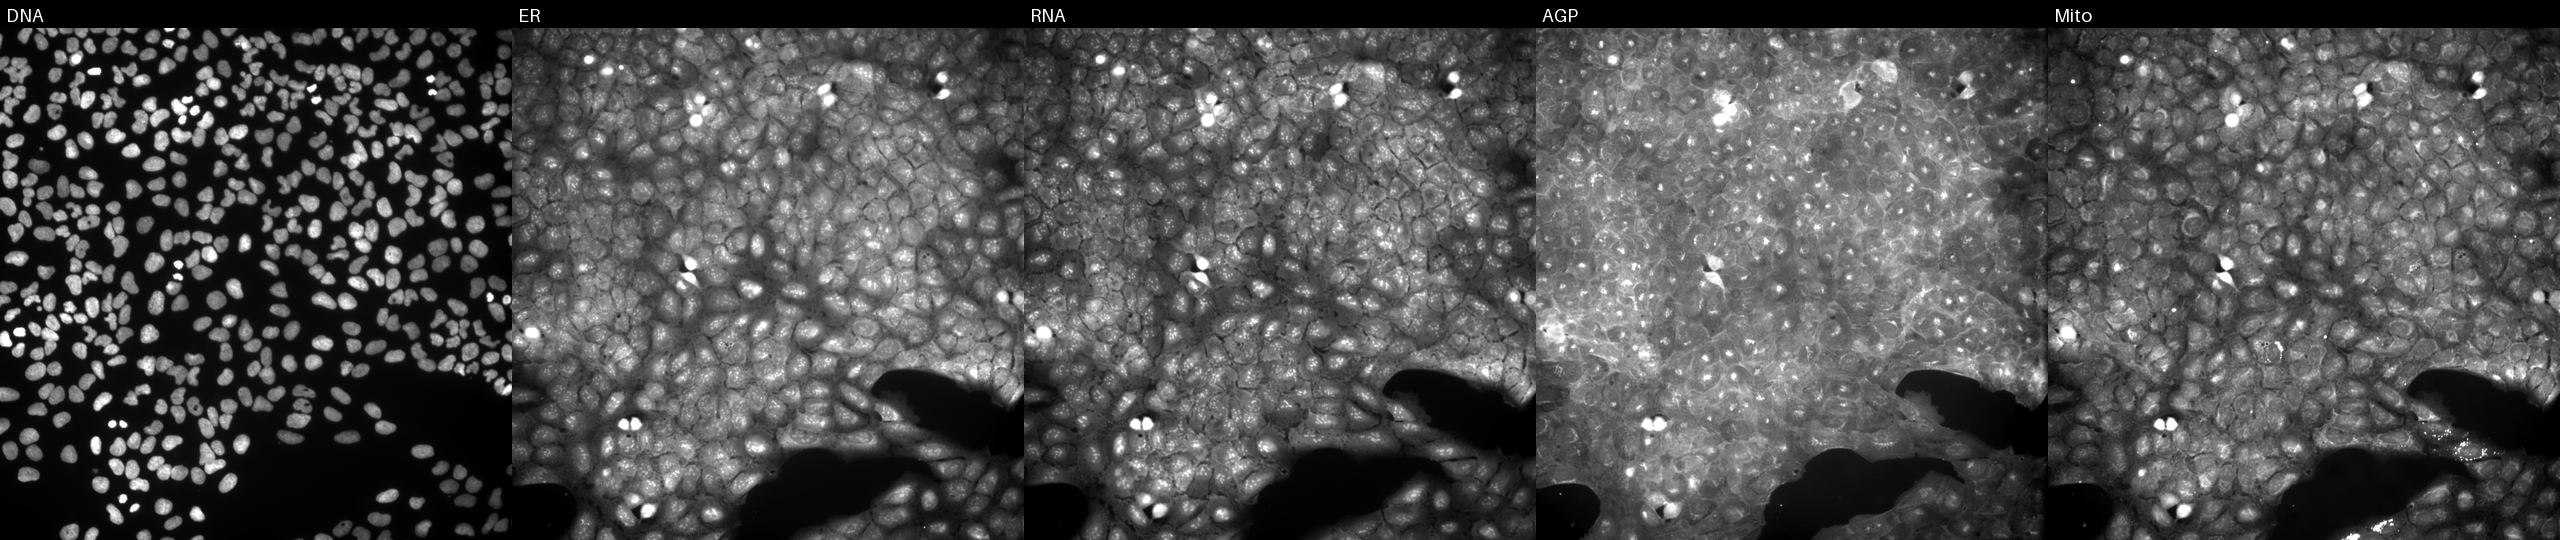
JUMP Cell Painting — COMPOUND plate. U2OS cells exposed to a small-molecule compound (JUMP id JCP2022_108541). Panels show, left to right, DNA (nuclei); ER (endoplasmic reticulum); RNA (nucleoli and cytoplasmic RNA); AGP (actin cytoskeleton, Golgi, and plasma membrane); Mito (mitochondria).